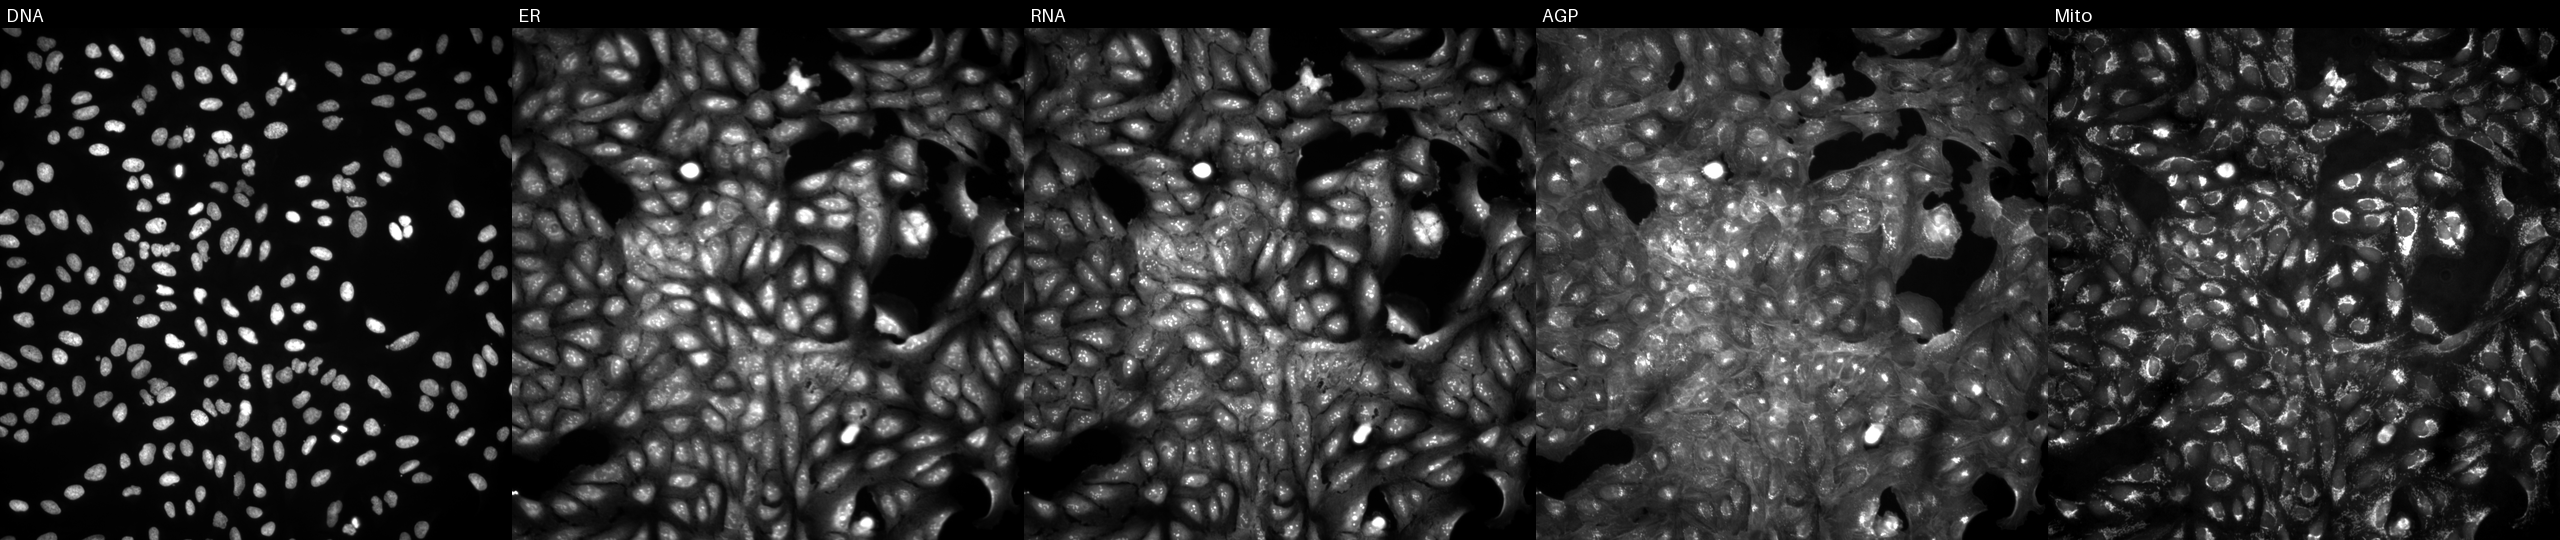
This image strip shows the five Cell Painting channels for a single field of U2OS cells untreated (empty-well control) (JUMP id JCP2022_999999). The five panels, left to right, show DNA (nuclei); ER (endoplasmic reticulum); RNA (nucleoli and cytoplasmic RNA); AGP (actin cytoskeleton, Golgi, and plasma membrane); Mito (mitochondria). Source 4, plate BR00123946, well F01.